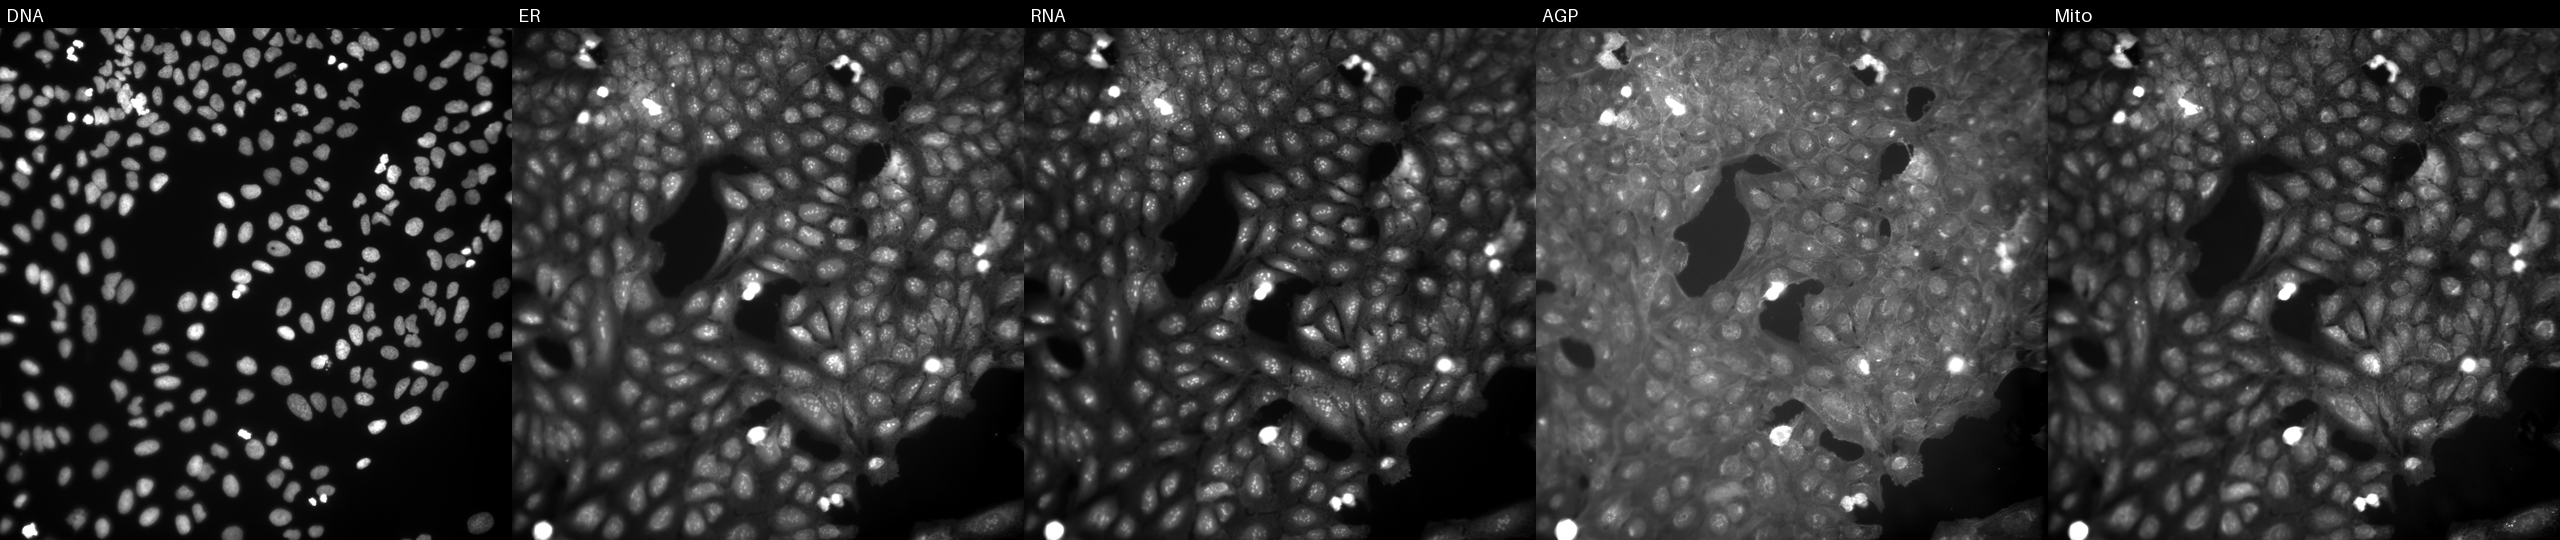
Panels show, left to right, Hoechst 33342, concanavalin A, SYTO 14, phalloidin and WGA, MitoTracker. U2OS osteosarcoma cells perturbed with a small-molecule compound [SMILES: COc1ccc(CN2CCOCCOCCOCCOCC2)cc1] (JUMP id JCP2022_075899). Cell Painting assay, JUMP-CP dataset.